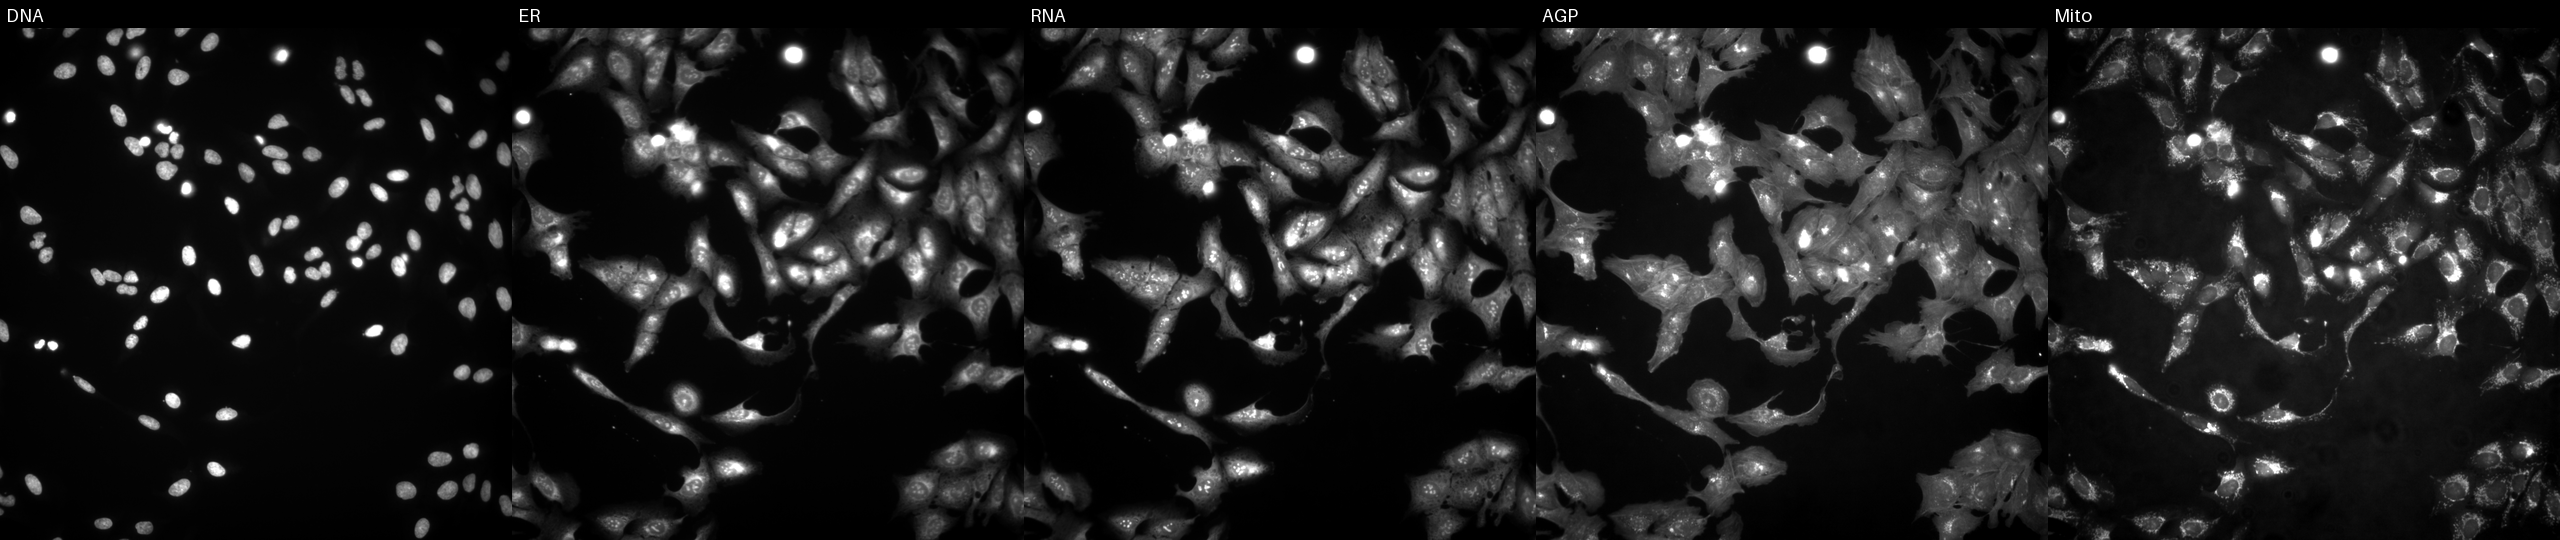
Five-channel Cell Painting image of U2OS cells overexpressing RNF130 via ORF transduction. Panels show, left to right, DNA, ER, RNA, AGP, and Mito. Source 4, plate BR00123509, well C21.